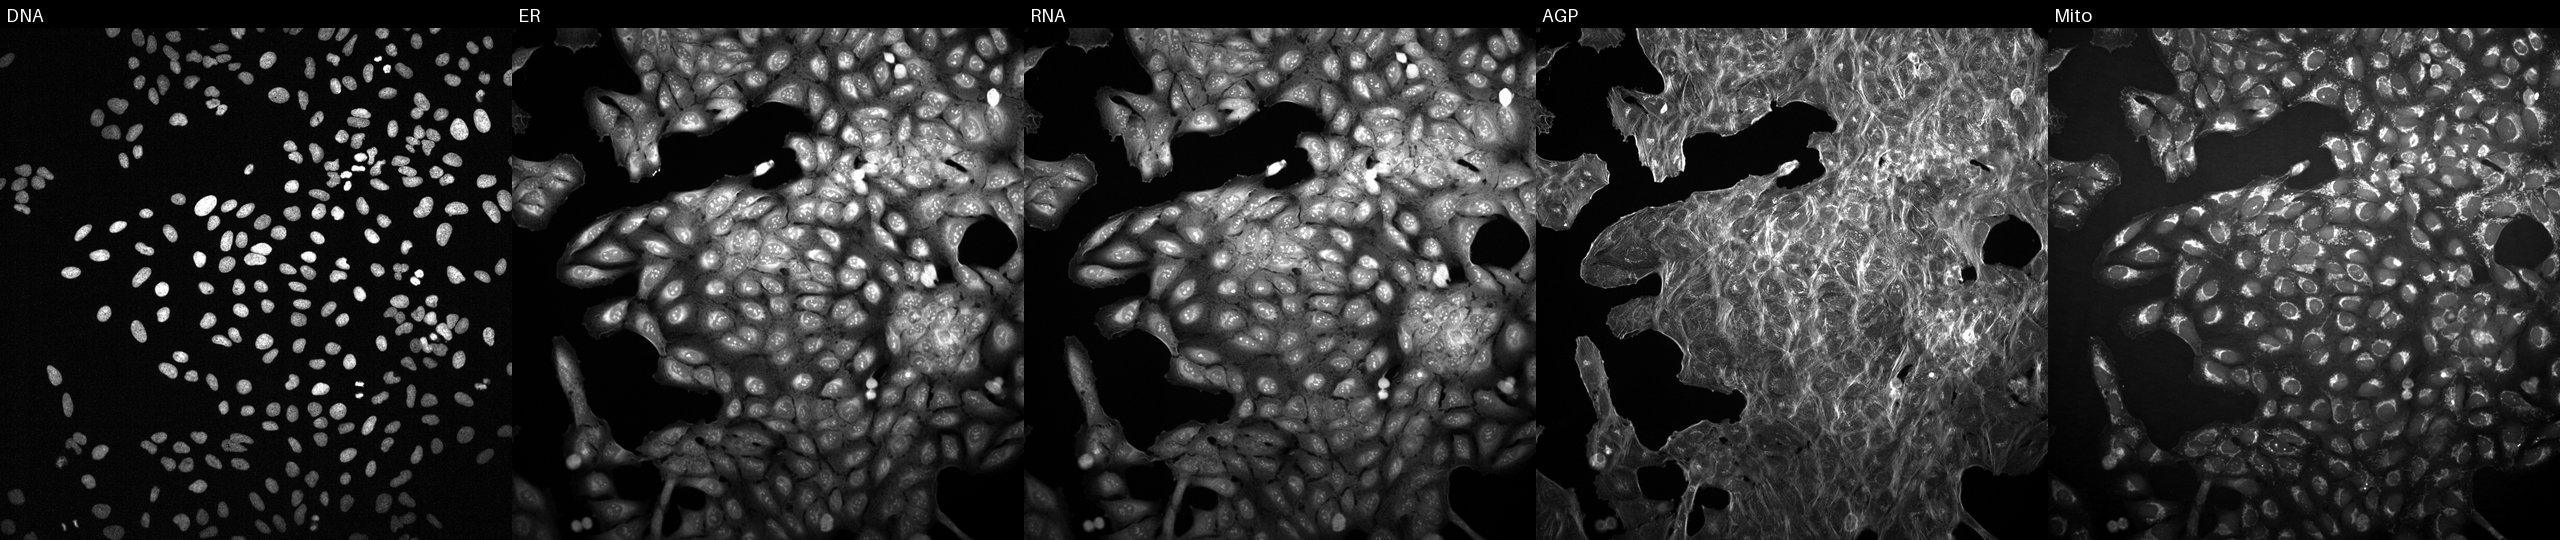
U2OS cells, Cell Painting assay, treated with DMSO vehicle only (negative control) (JUMP id JCP2022_033924). Channels (left→right): Hoechst 33342, concanavalin A, SYTO 14, phalloidin and WGA, MitoTracker. Each panel is percentile-stretched 16-bit fluorescence.